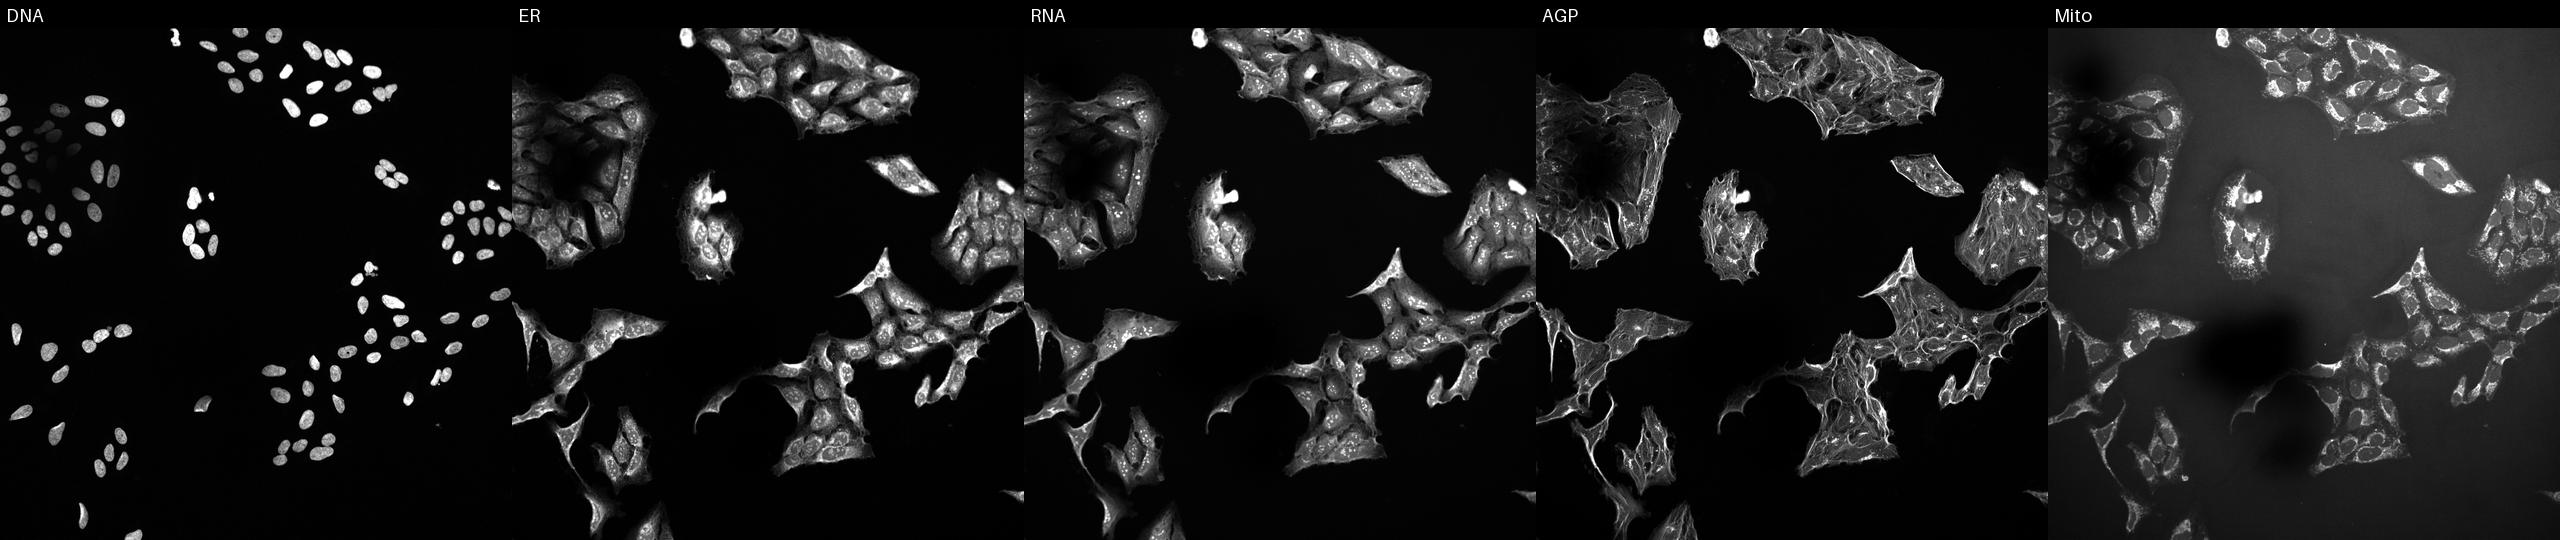
Panels show, left to right, DNA, ER, RNA, AGP, and Mito. U2OS osteosarcoma cells exposed to a small-molecule compound (JUMP id JCP2022_092256). Cell Painting assay, JUMP-CP dataset.